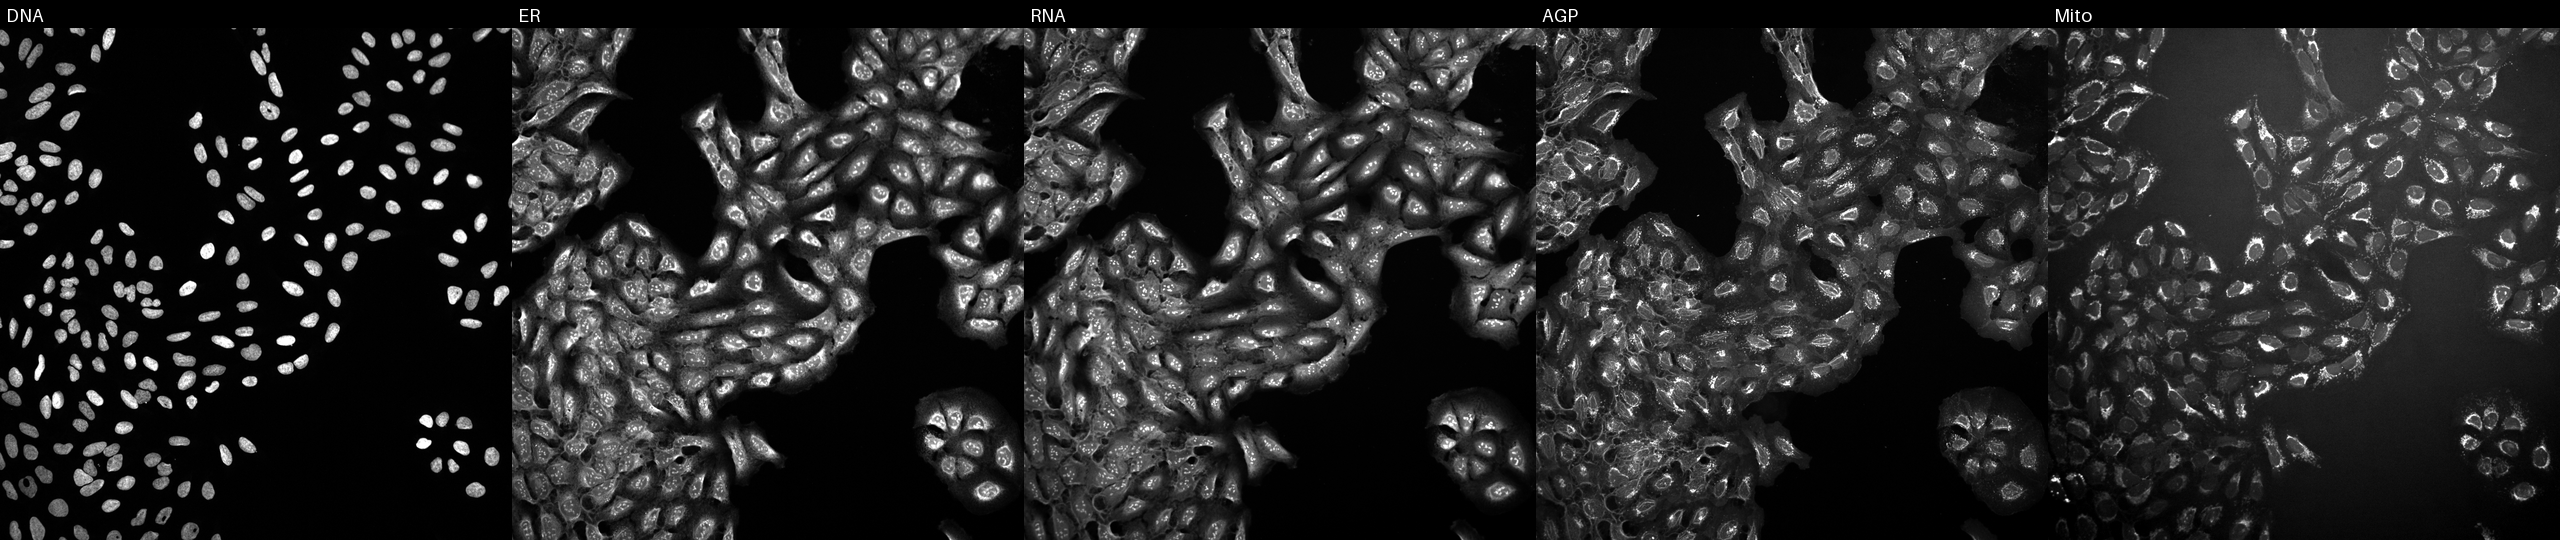
High-content fluorescence microscopy (Cell Painting). Cell line: U2OS. Perturbation: exposed to a small-molecule compound (JUMP id JCP2022_024601). Panels show, left to right, DNA (nuclei); ER (endoplasmic reticulum); RNA (nucleoli and cytoplasmic RNA); AGP (actin cytoskeleton, Golgi, and plasma membrane); Mito (mitochondria).